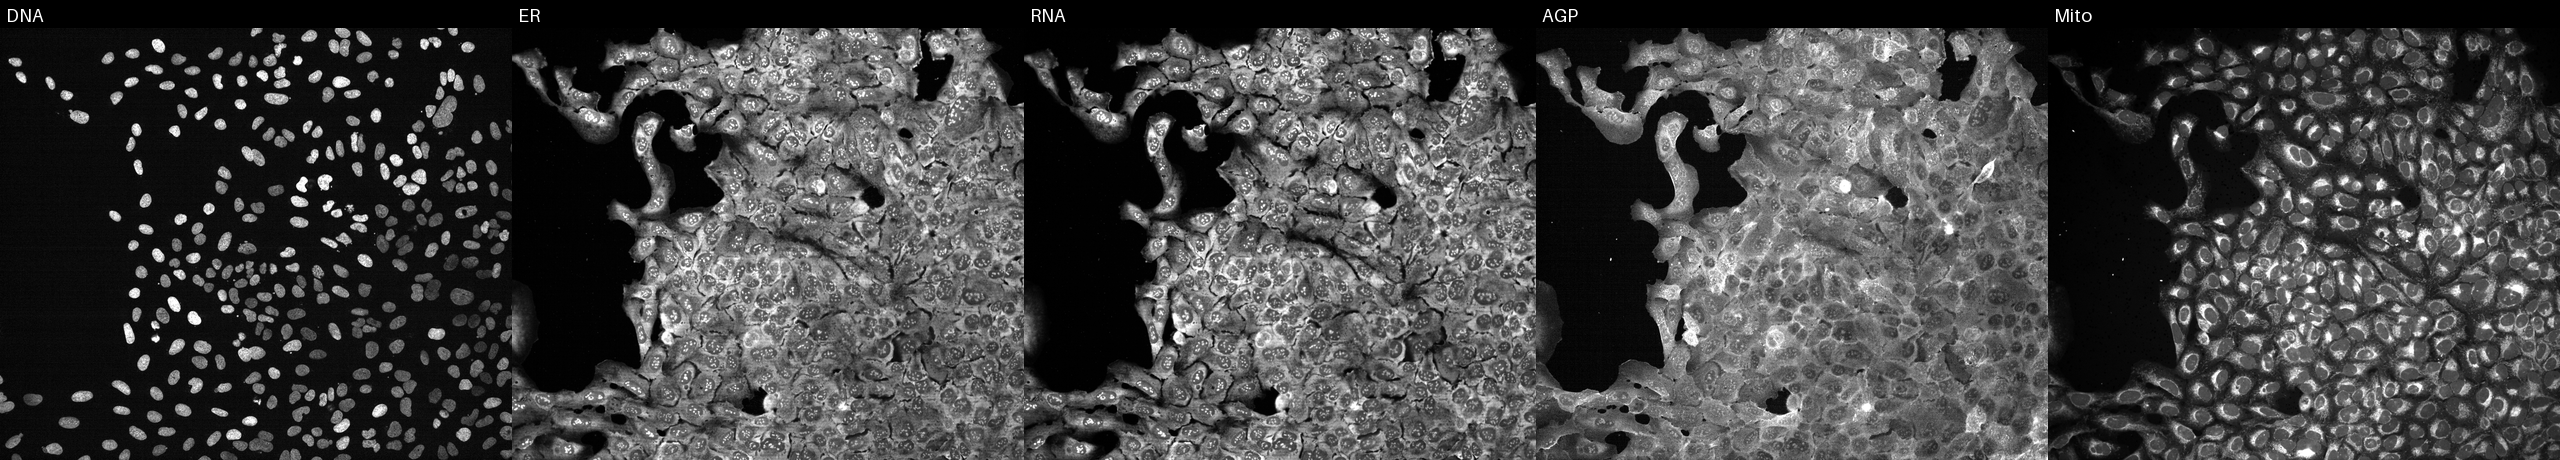
This image strip shows the five Cell Painting channels for a single field of U2OS cells with GALT knocked out by CRISPR (JUMP id JCP2022_802605). The five panels, left to right, show DNA (nuclei); ER (endoplasmic reticulum); RNA (nucleoli and cytoplasmic RNA); AGP (actin cytoskeleton, Golgi, and plasma membrane); Mito (mitochondria).